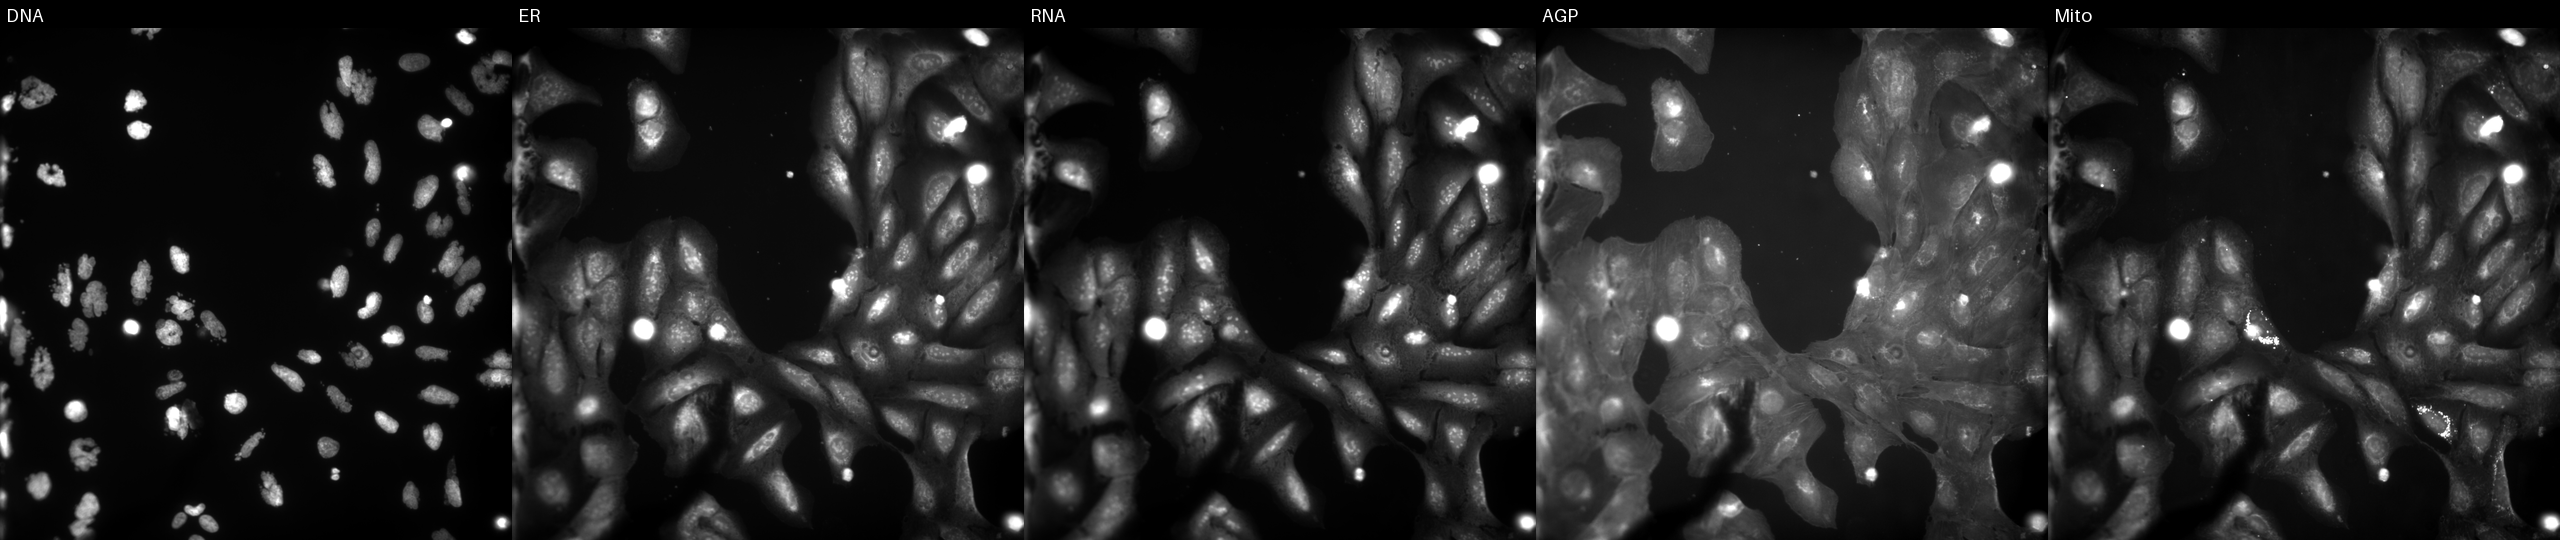
Five-channel Cell Painting image of U2OS cells exposed to the positive-control compound AMG900 (JUMP id JCP2022_037716). The five panels, left to right, show Hoechst 33342, concanavalin A, SYTO 14, phalloidin and WGA, MitoTracker.